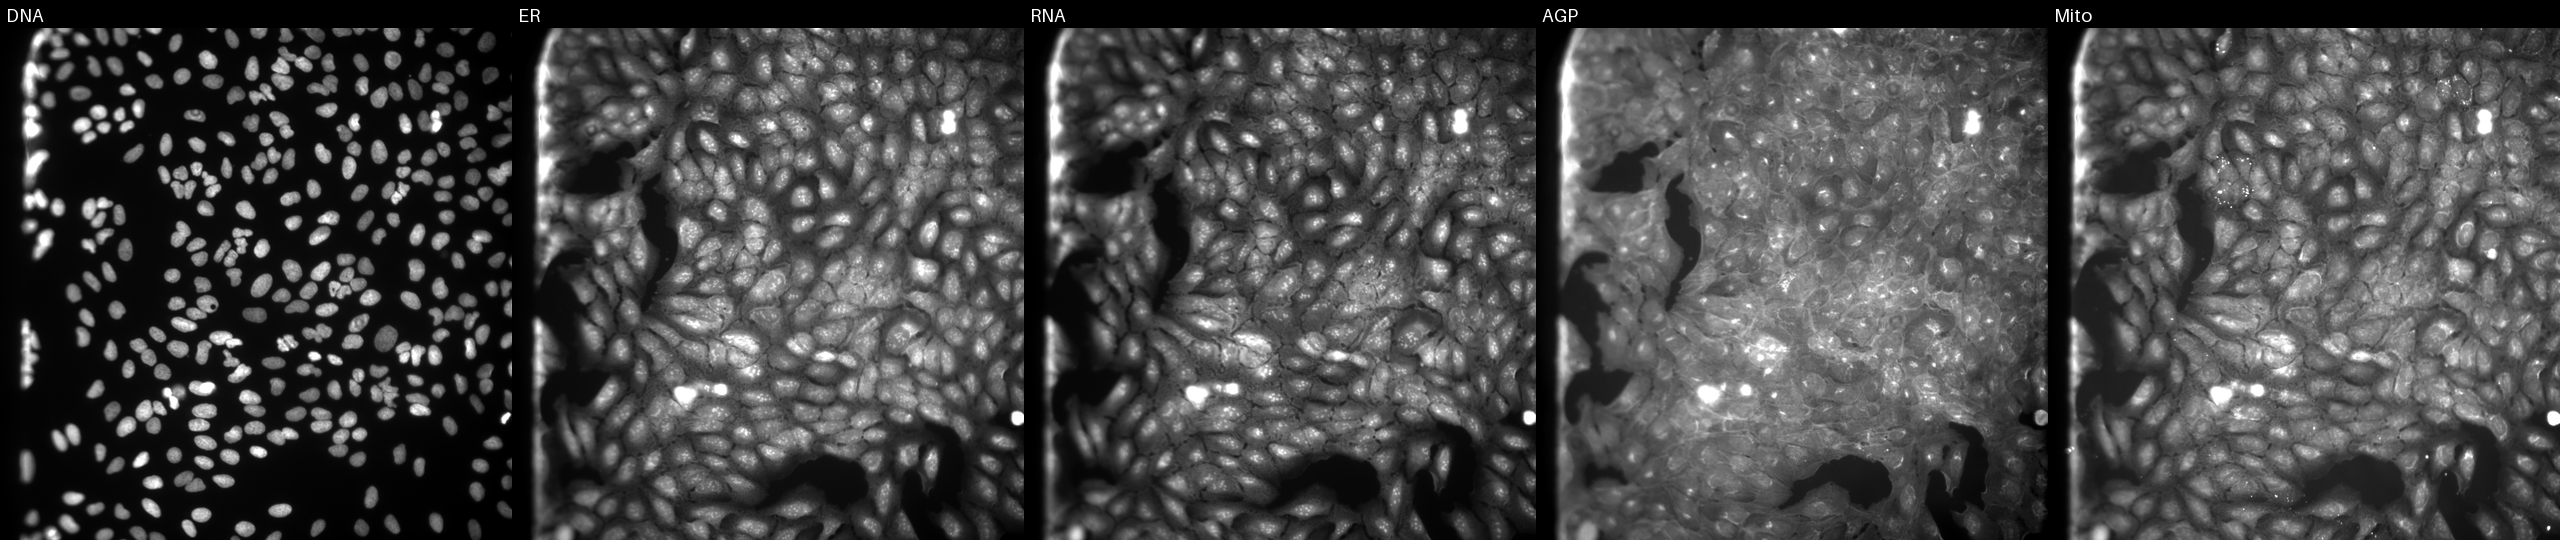
High-content fluorescence microscopy (Cell Painting). Cell line: U2OS. Perturbation: exposed to the positive-control compound TC-S-7004. Channels (left→right): DNA (nuclei); ER (endoplasmic reticulum); RNA (nucleoli and cytoplasmic RNA); AGP (actin cytoskeleton, Golgi, and plasma membrane); Mito (mitochondria). Source 9, plate GR00003382, well P01.